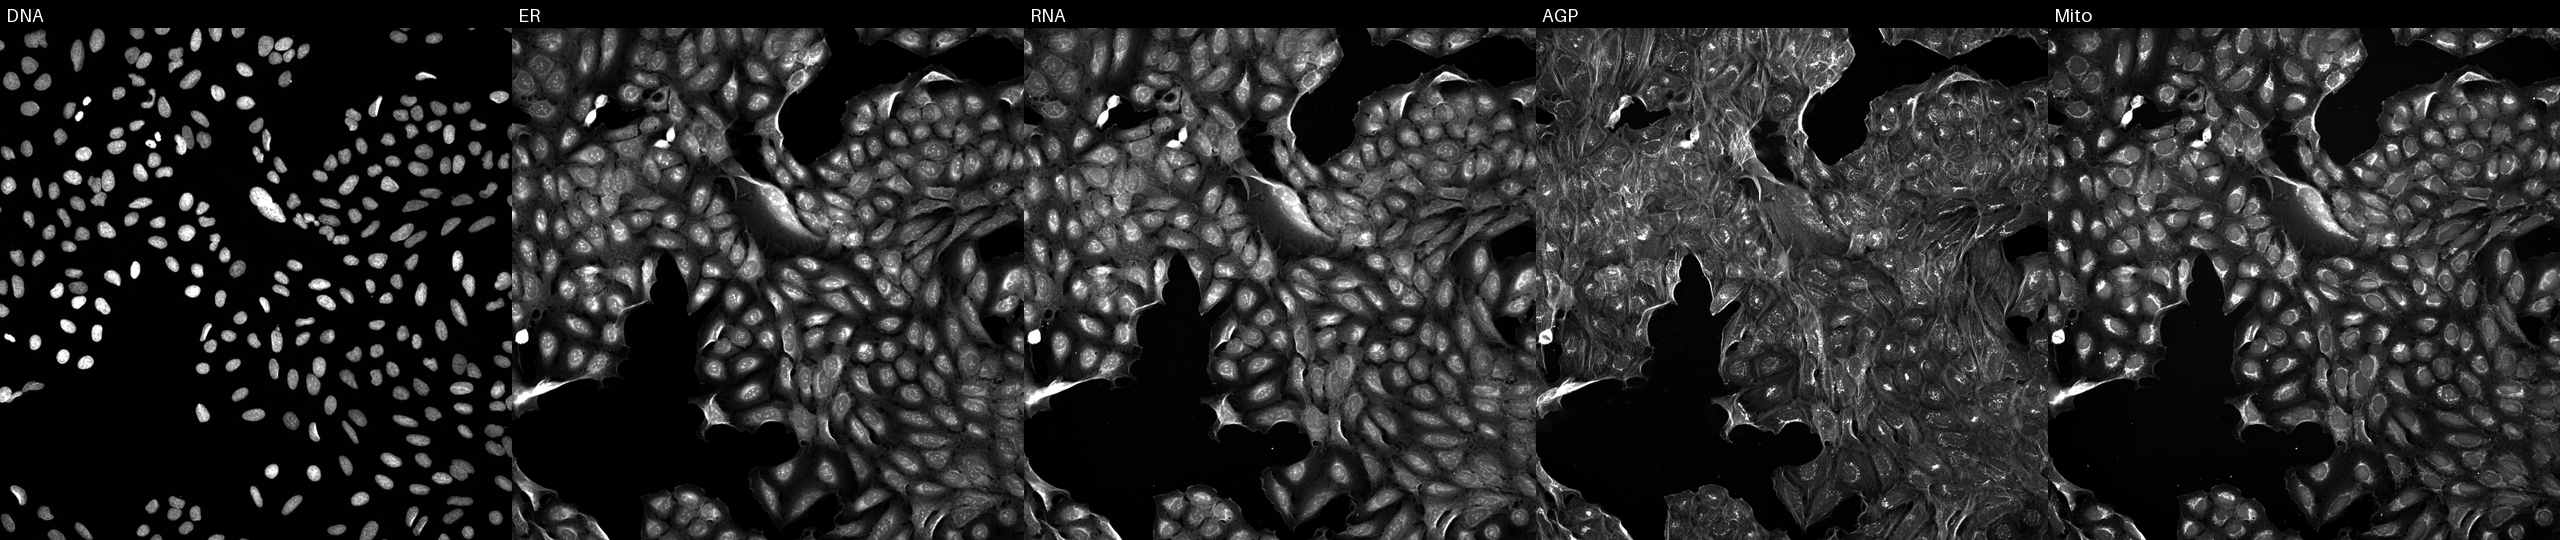
Five-channel Cell Painting image of U2OS cells treated with a small-molecule compound (InChIKey XNTSSXZXANAHTO-UHFFFAOYSA-N) [SMILES: Cc1cccc(-c2ccc(C(=O)N3CCC(N4CCCC4=O)C3)c(=O)[nH]2)c1] (JUMP id JCP2022_104842). Channels (left→right): Hoechst 33342, concanavalin A, SYTO 14, phalloidin and WGA, MitoTracker.